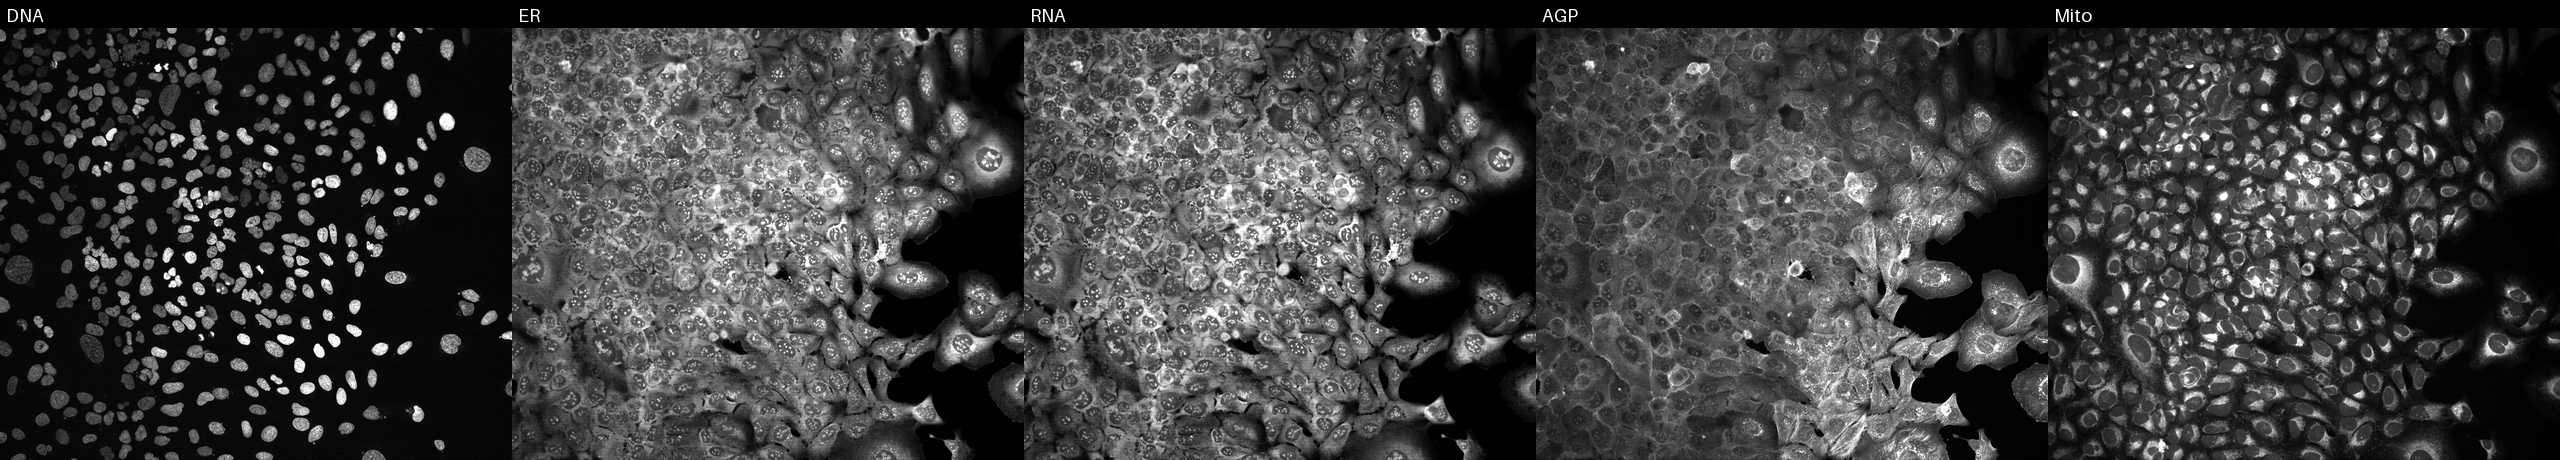
This image strip shows the five Cell Painting channels for a single field of U2OS cells CRISPR-edited to disrupt NAALADL1 (JUMP id JCP2022_804413). Panels show, left to right, Hoechst 33342, concanavalin A, SYTO 14, phalloidin and WGA, MitoTracker. Source 13, plate CP-CC9-R6-19, well O06.